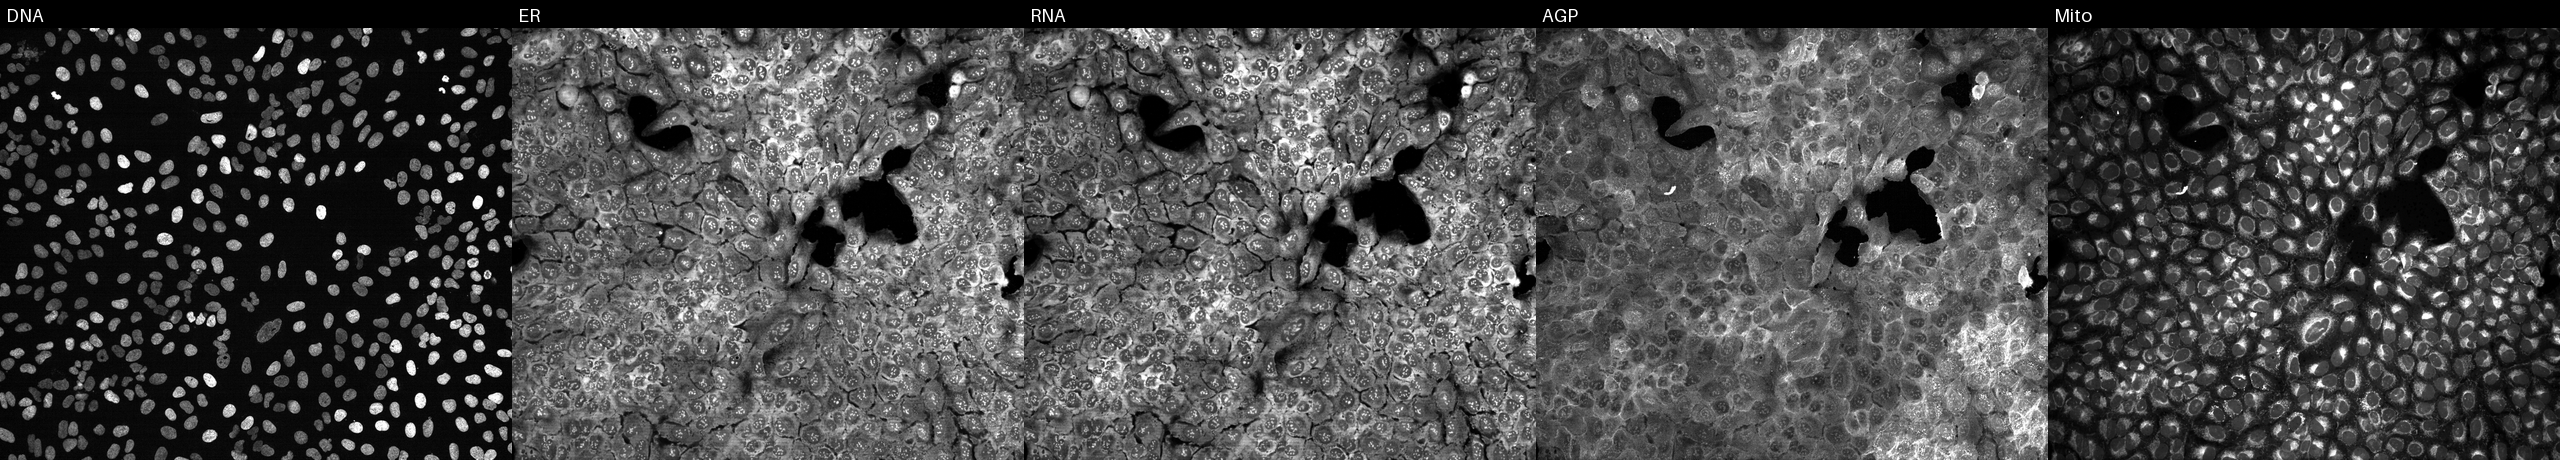
U2OS cells, Cell Painting assay, with CHPF2 knocked out by CRISPR. From left to right: DNA, ER, RNA, AGP, and Mito. Each panel is percentile-stretched 16-bit fluorescence.